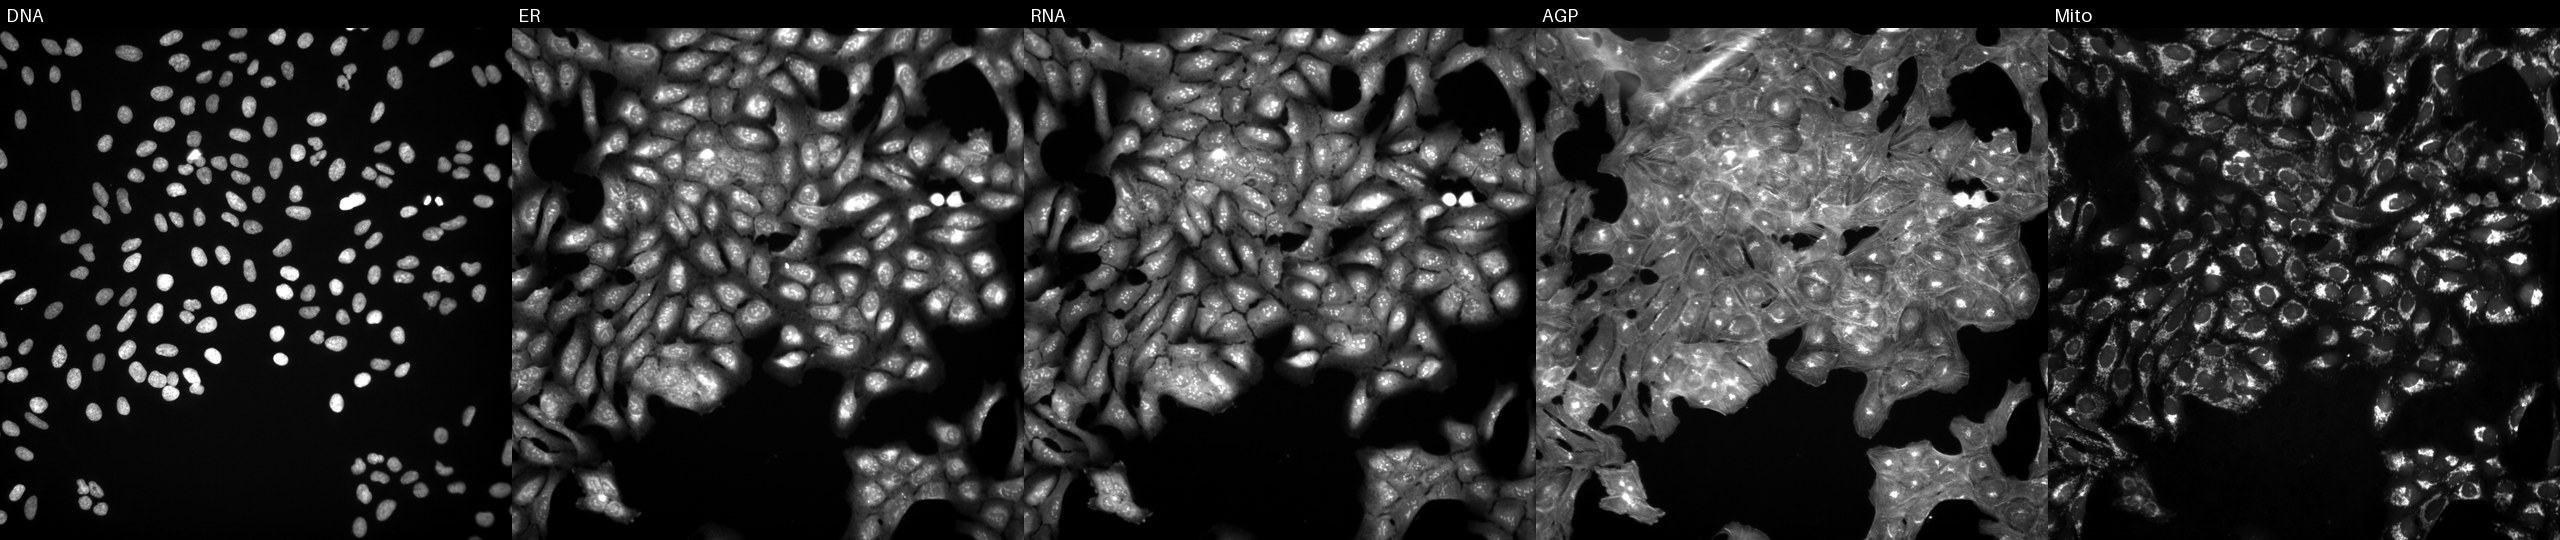
Five-channel Cell Painting image of U2OS cells exposed to DMSO alone as a negative control. Panels show, left to right, DNA, ER, RNA, AGP, and Mito. Source 3, plate JCPQC051, well M03.